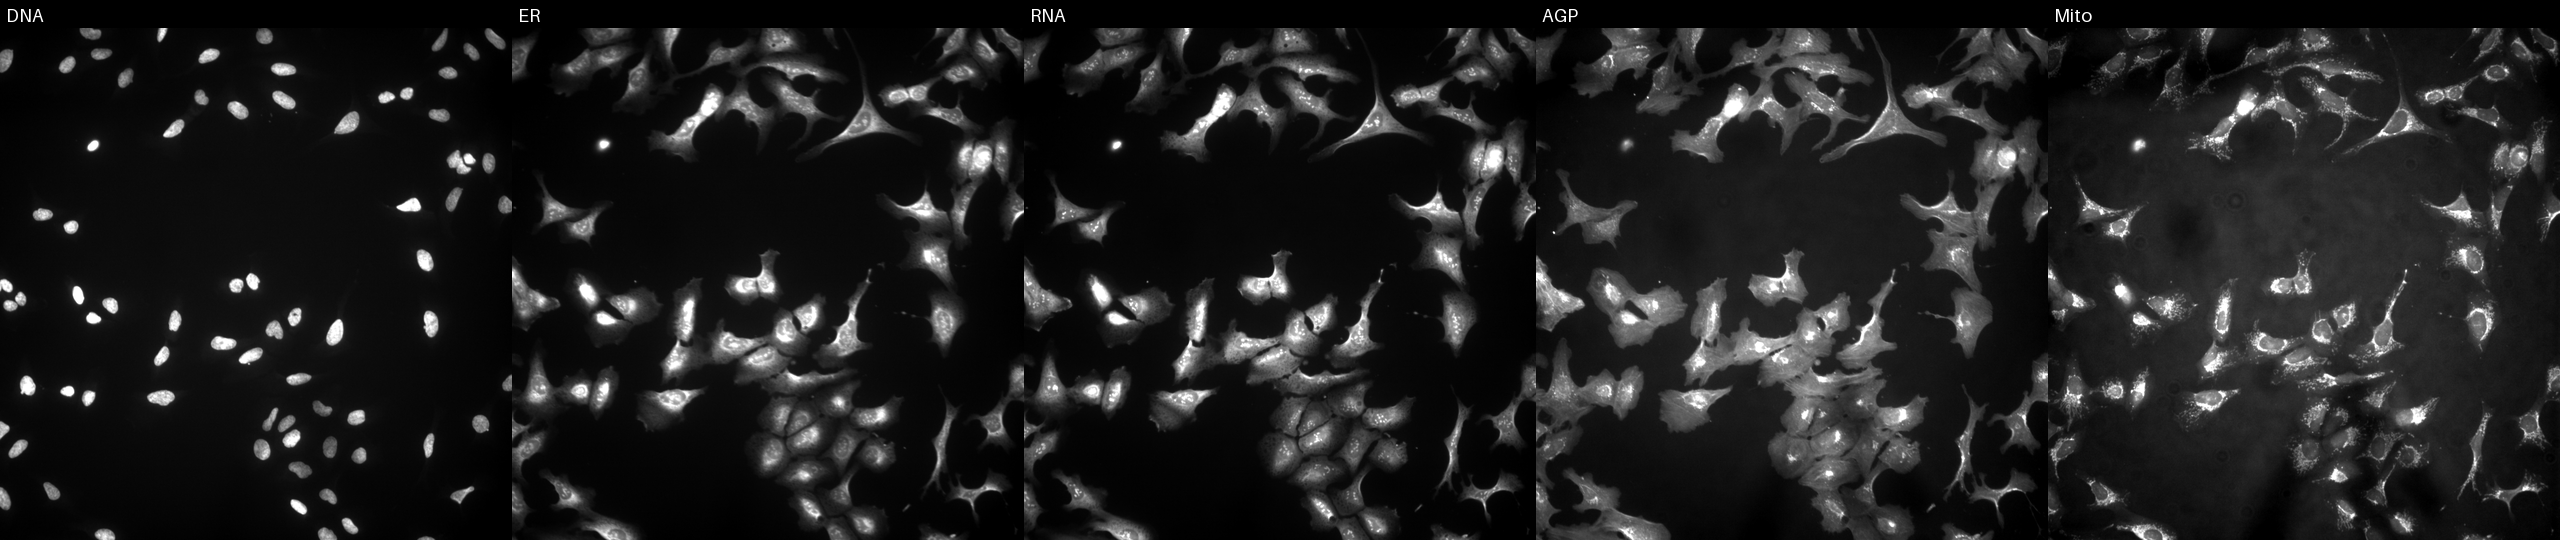
The five panels, left to right, show DNA, ER, RNA, AGP, and Mito. U2OS osteosarcoma cells overexpressing CBLIF via ORF transduction. Cell Painting assay, JUMP-CP dataset.